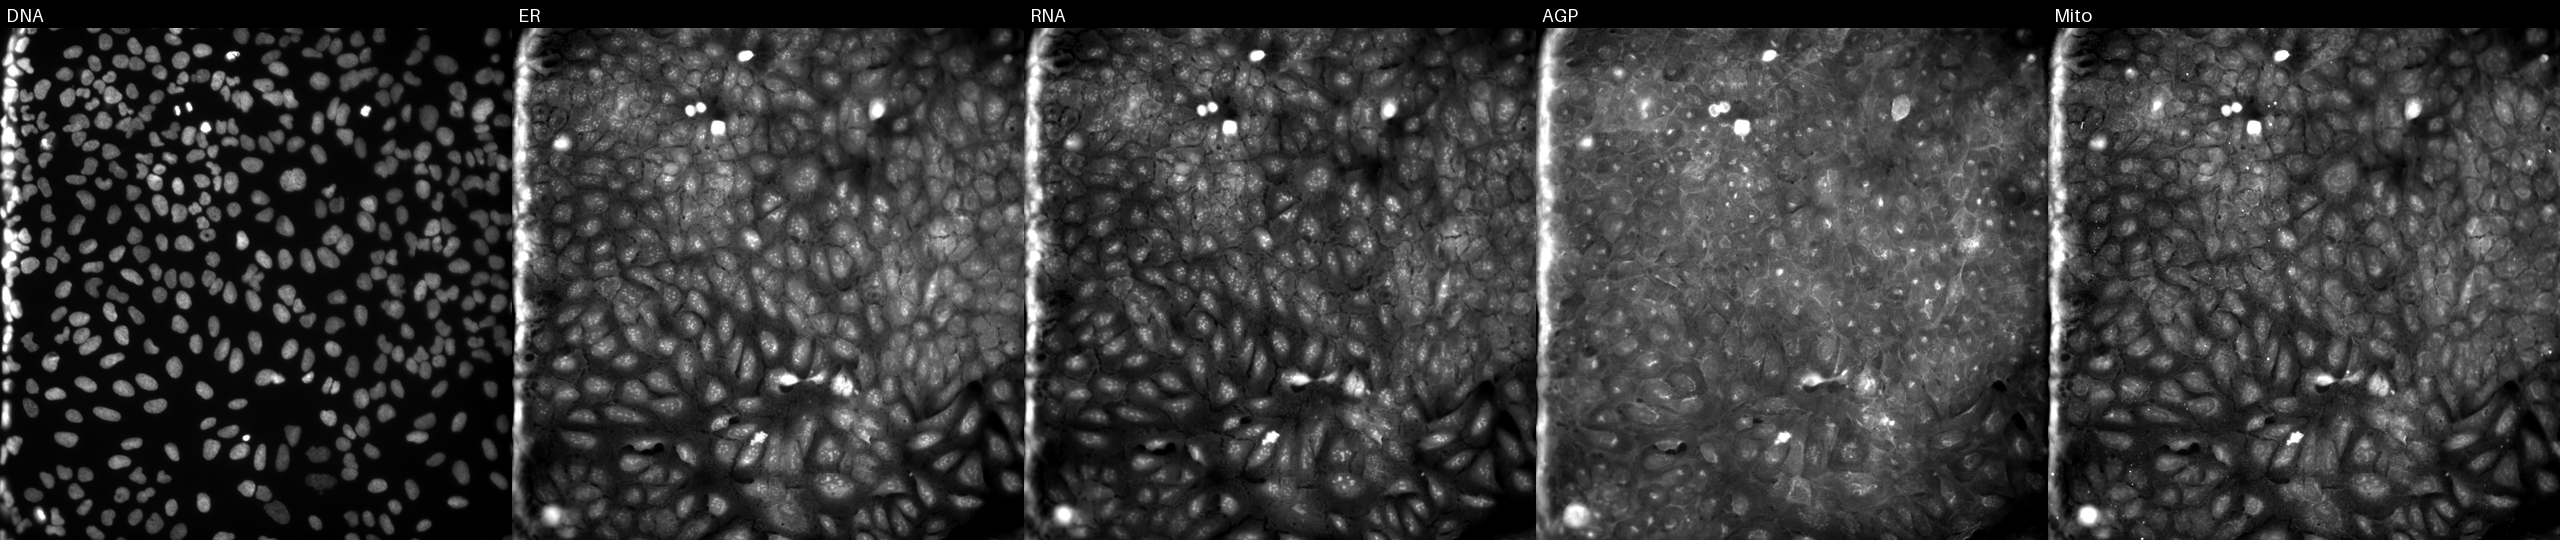
Panels show, left to right, DNA (nuclei); ER (endoplasmic reticulum); RNA (nucleoli and cytoplasmic RNA); AGP (actin cytoskeleton, Golgi, and plasma membrane); Mito (mitochondria). U2OS osteosarcoma cells exposed to a small-molecule compound (InChIKey LMZARVNLXUEYCP-UHFFFAOYSA-N) (JUMP id JCP2022_050458). Cell Painting assay, JUMP-CP dataset. Source 9, plate GR00003381, well P03.